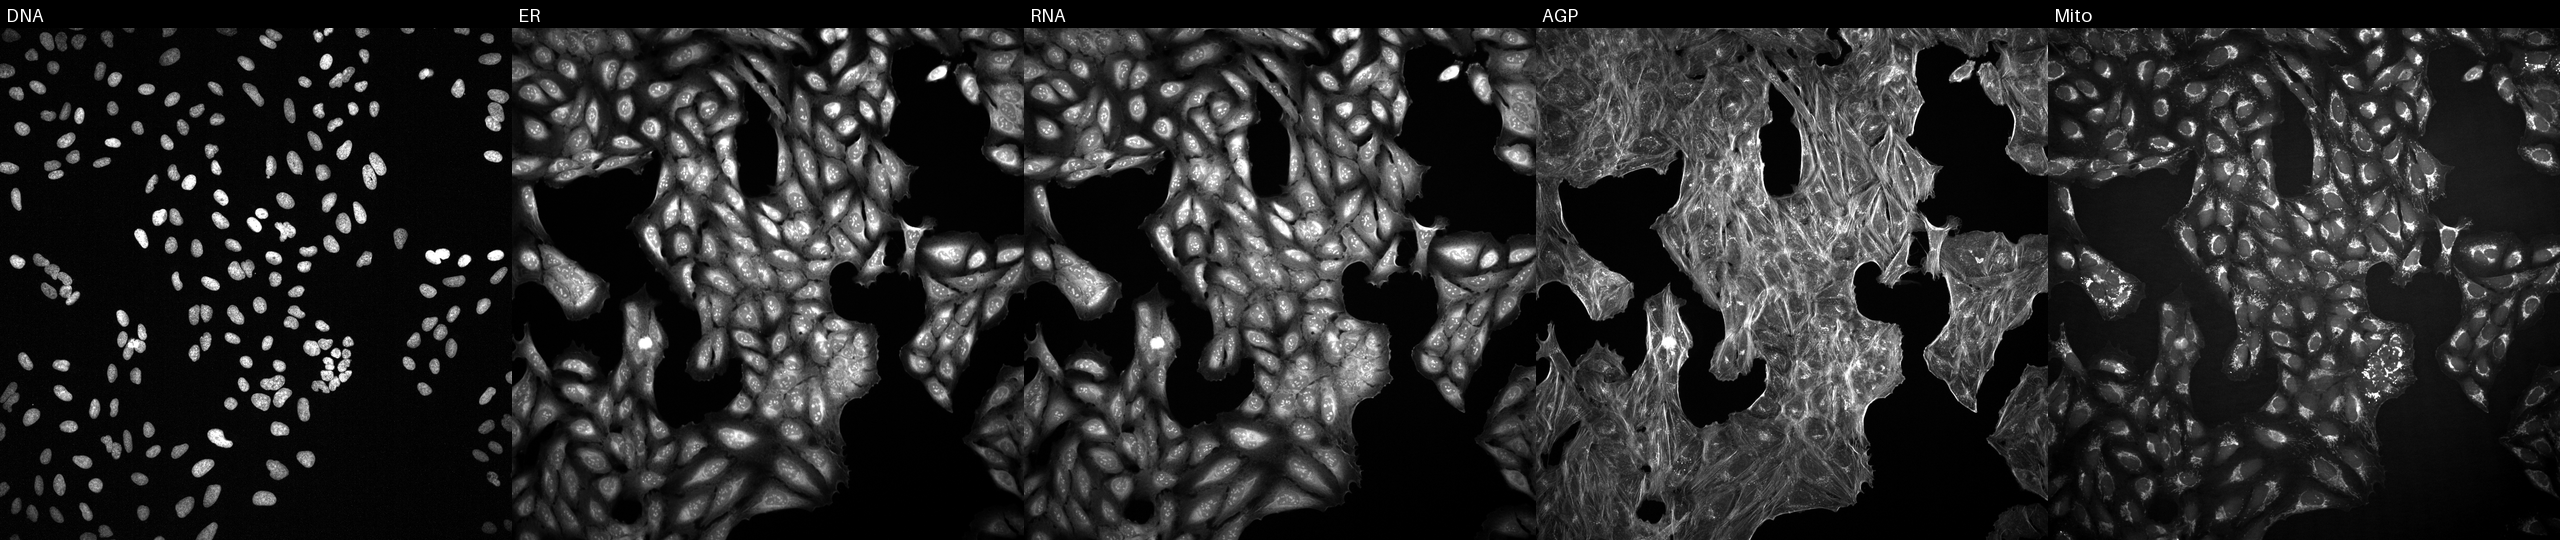
Five-channel Cell Painting image of U2OS cells perturbed with a small-molecule compound. From left to right: DNA (nuclei); ER (endoplasmic reticulum); RNA (nucleoli and cytoplasmic RNA); AGP (actin cytoskeleton, Golgi, and plasma membrane); Mito (mitochondria). Source 2, plate 1053601763, well M16.